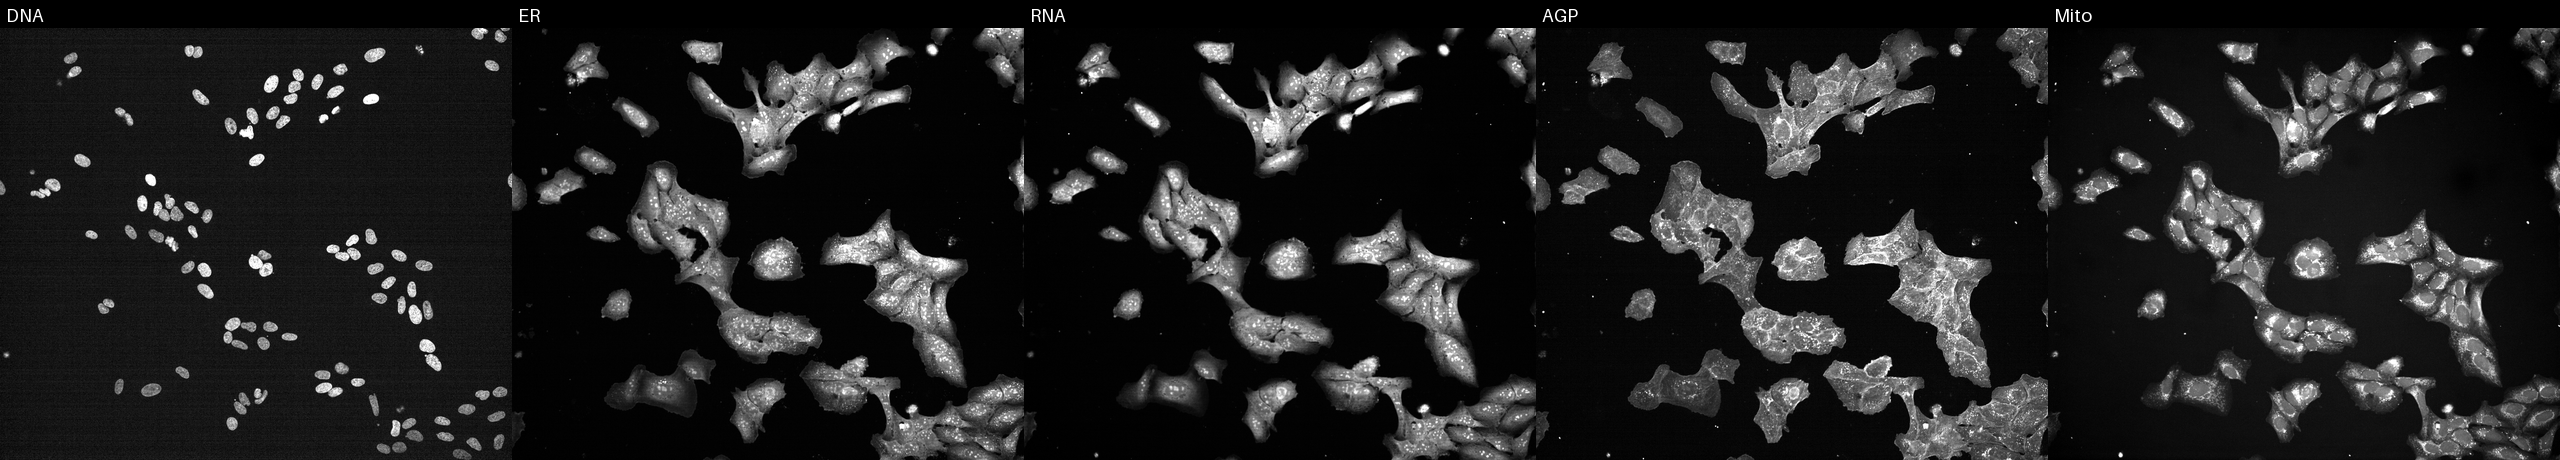
This image strip shows the five Cell Painting channels for a single field of U2OS cells perturbed with a small-molecule compound (InChIKey UTBOEBCWXGDOGI-UHFFFAOYSA-N). Channels (left→right): DNA, ER, RNA, AGP, and Mito.